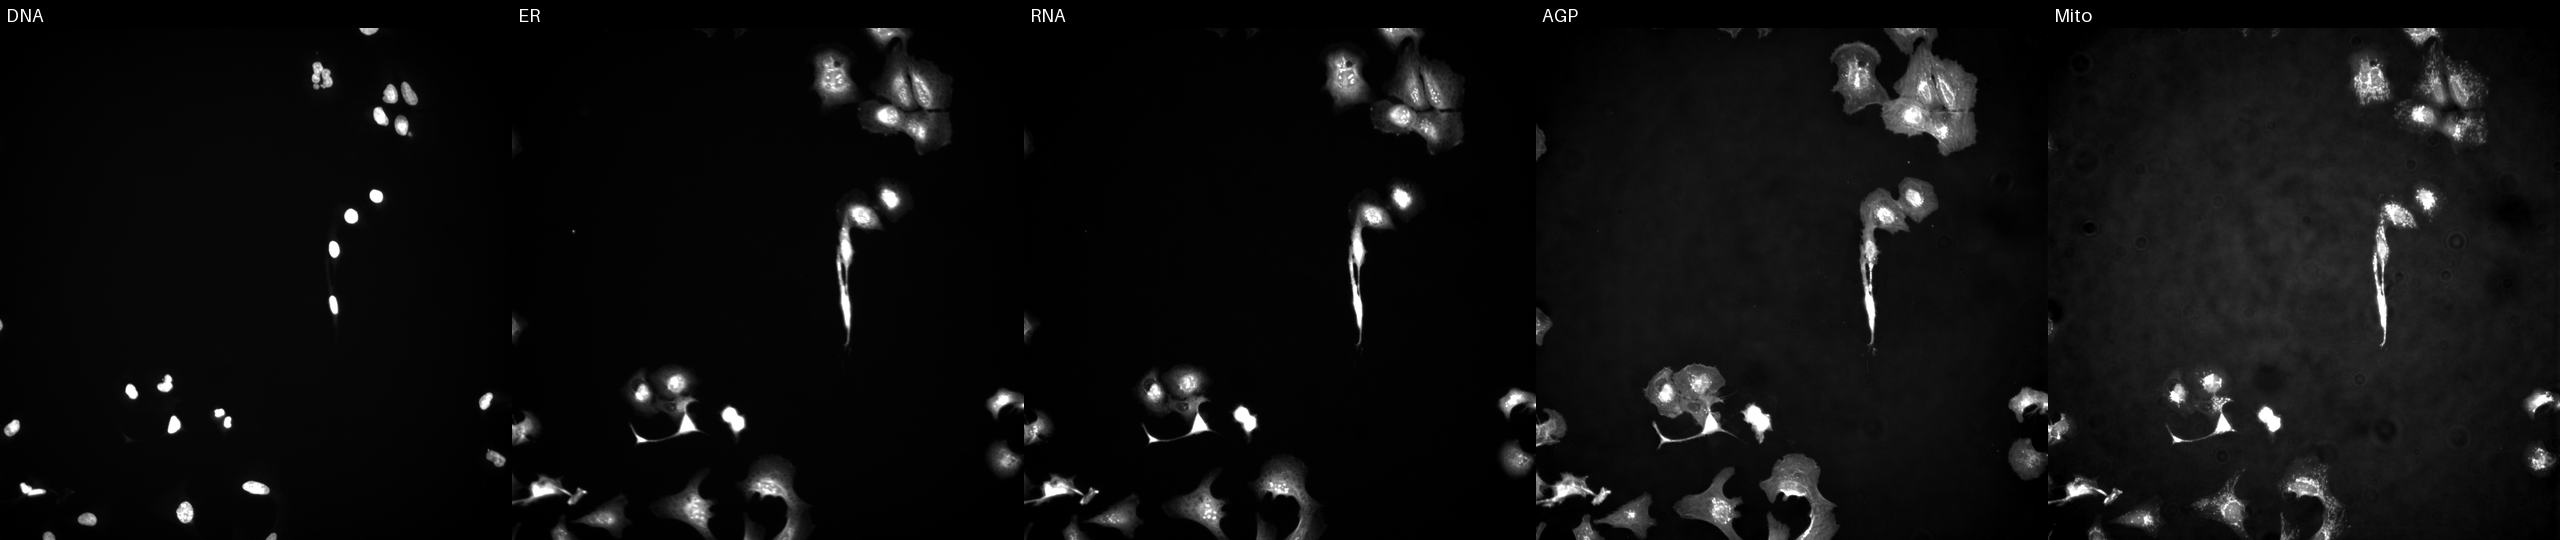
JUMP Cell Painting — ORF plate. U2OS cells overexpressing HCK via ORF transduction. The five panels, left to right, show Hoechst 33342, concanavalin A, SYTO 14, phalloidin and WGA, MitoTracker.